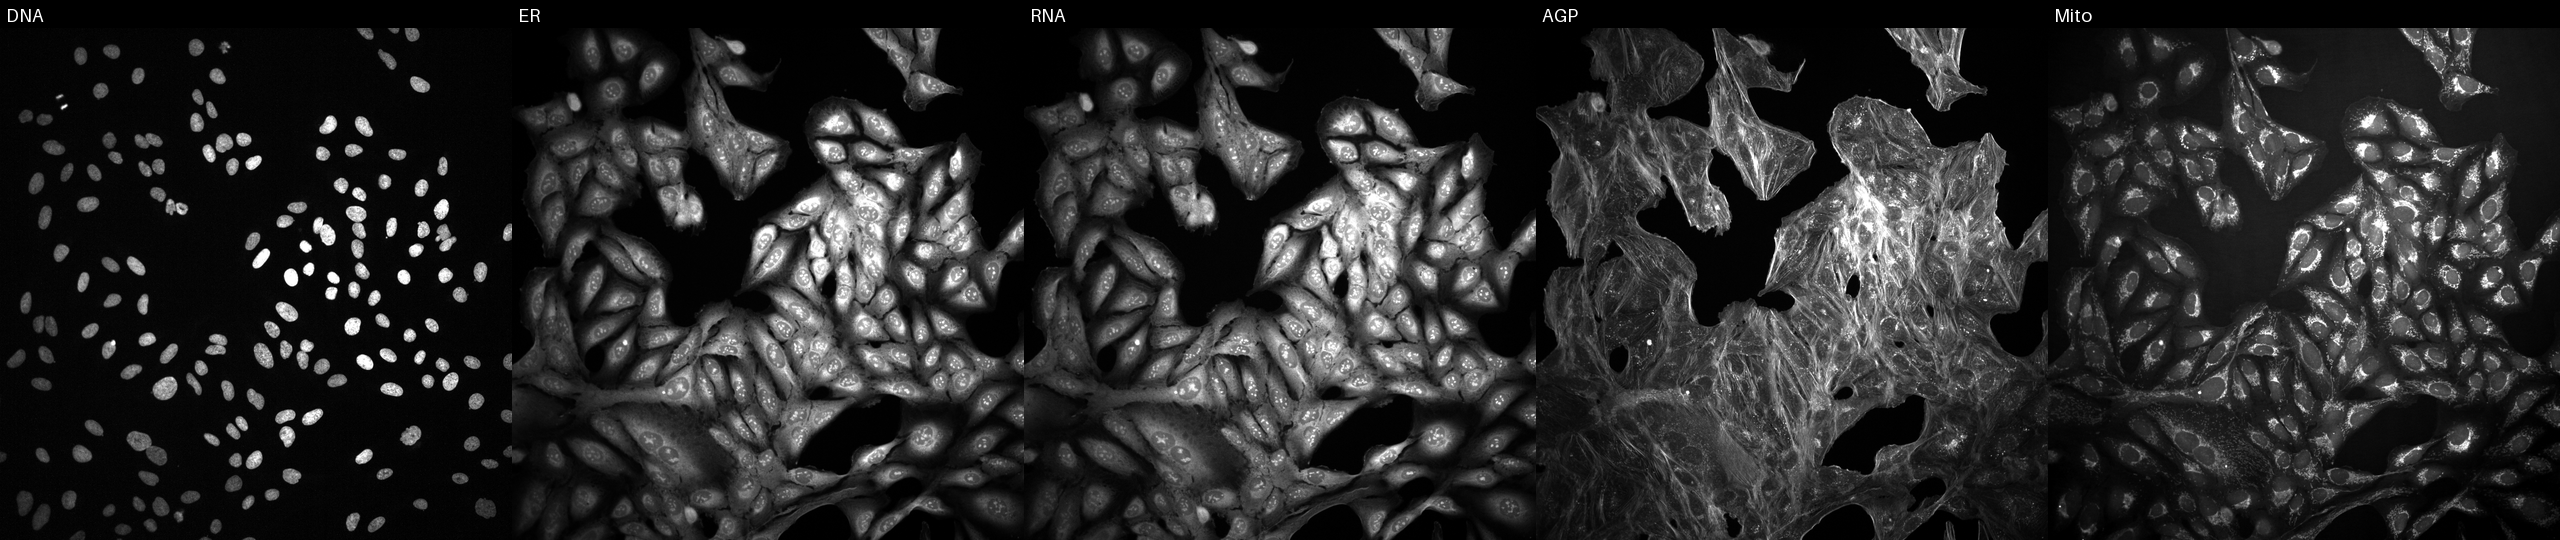
JUMP Cell Painting — TARGET2 plate. U2OS cells perturbed with a small-molecule compound (InChIKey YMDXSGBNCBQYGC-UHFFFAOYSA-N) [SMILES: CCOC(=O)C1=C(COCCN)N=C(C)C(C(=O)OC)C1c1ccccc1Cl]. Channels (left→right): DNA, ER, RNA, AGP, and Mito. Source 2, plate 1053597936, well C24.